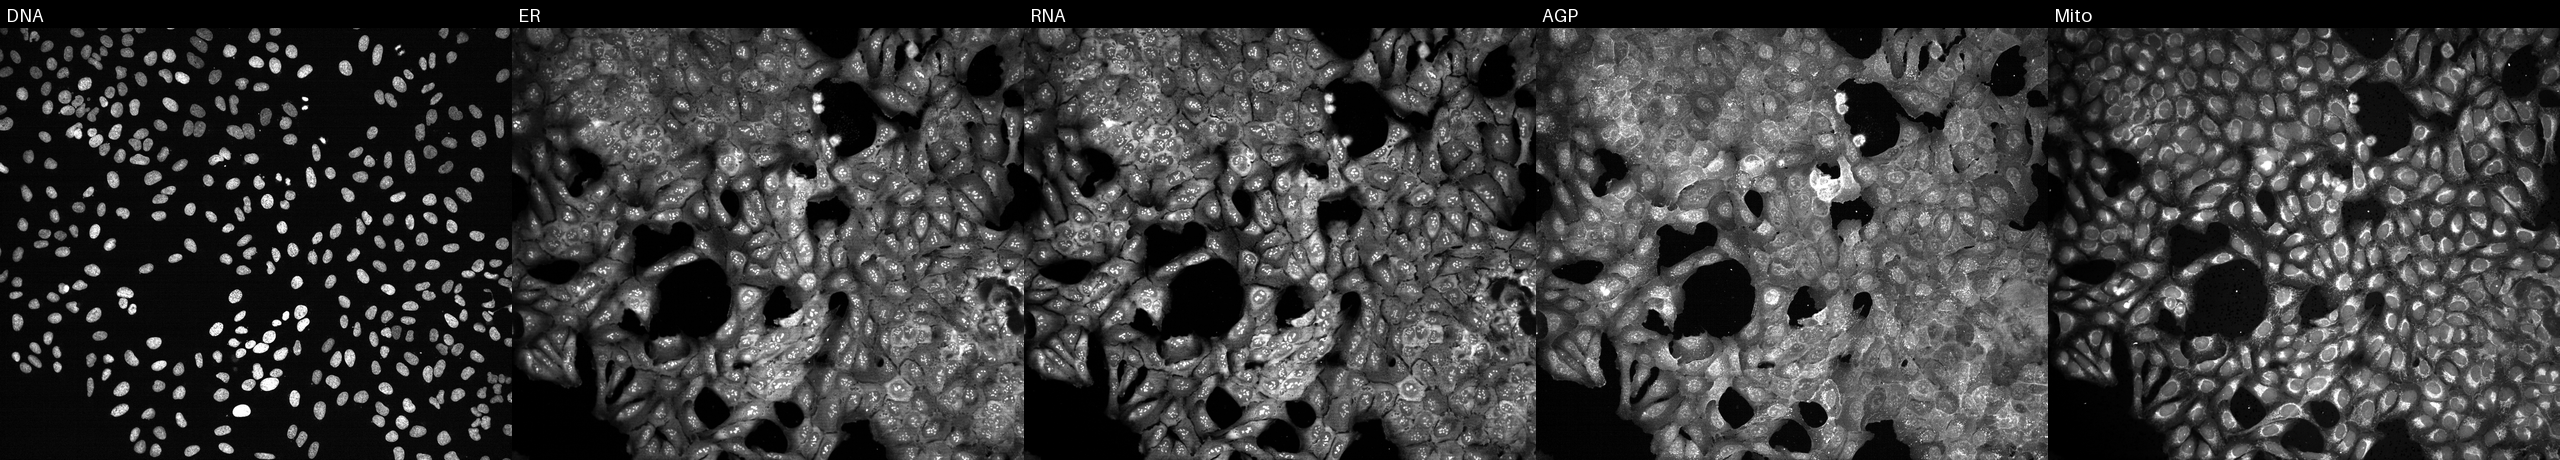
This image strip shows the five Cell Painting channels for a single field of U2OS cells following CRISPR knockout of TMED10 (JUMP id JCP2022_807126). The five panels, left to right, show DNA, ER, RNA, AGP, and Mito. Source 13, plate CP-CC9-R5-01, well B18.